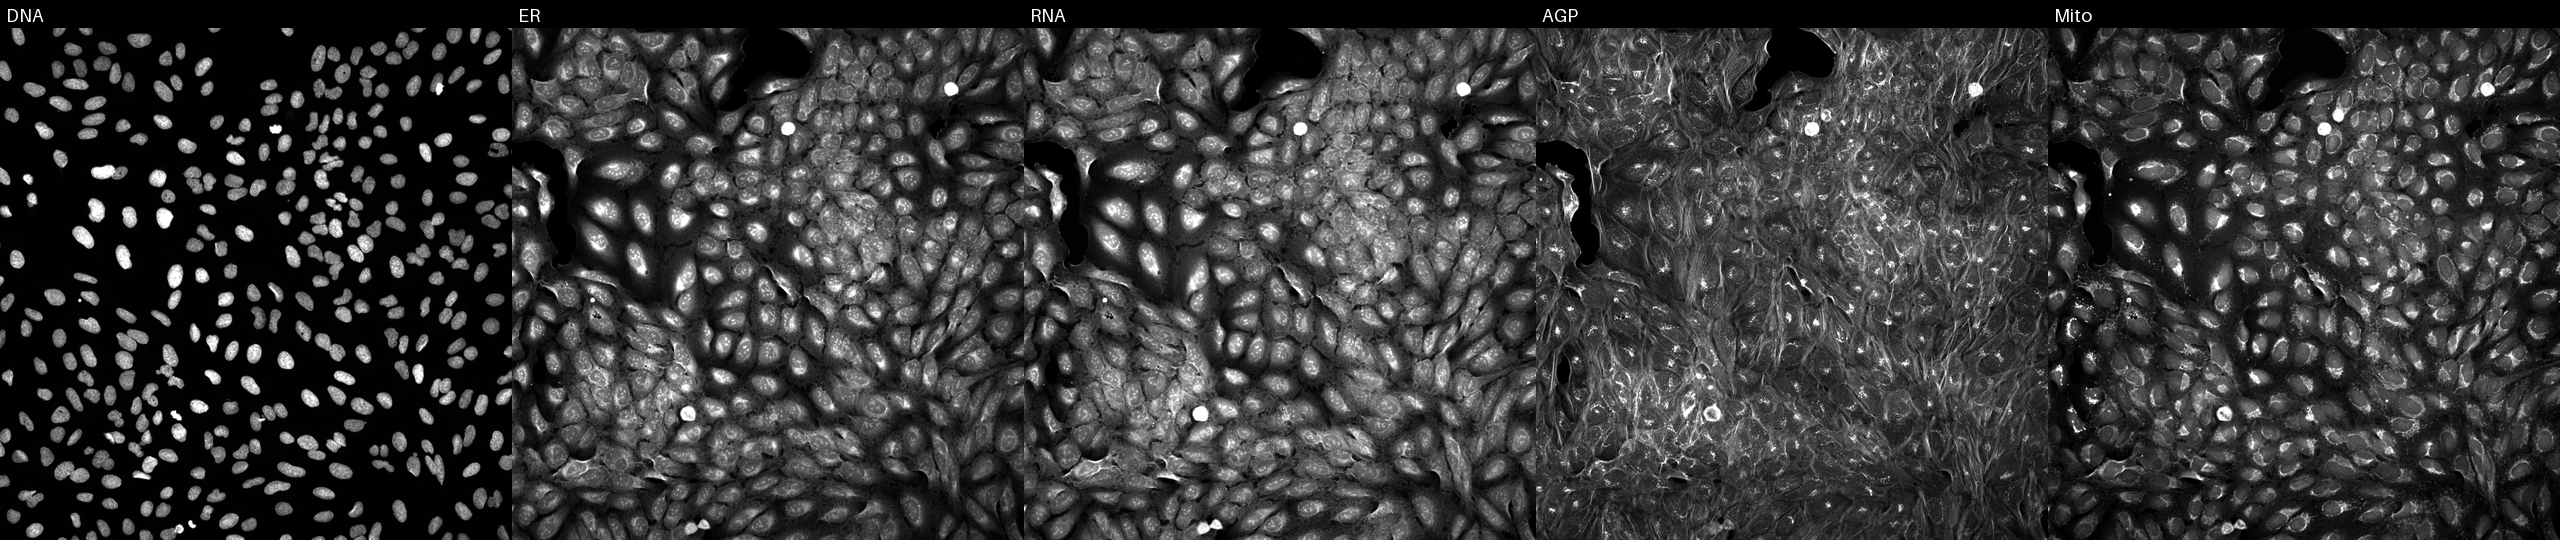
High-content fluorescence microscopy (Cell Painting). Cell line: U2OS. Perturbation: exposed to a small-molecule compound (InChIKey TZDUHAJSIBHXDL-UHFFFAOYSA-N) [SMILES: CC(OC(=O)NCC1(CC(=O)O)CCCCC1)OC(=O)C(C)C] (JUMP id JCP2022_087693). The five panels, left to right, show DNA (nuclei); ER (endoplasmic reticulum); RNA (nucleoli and cytoplasmic RNA); AGP (actin cytoskeleton, Golgi, and plasma membrane); Mito (mitochondria).